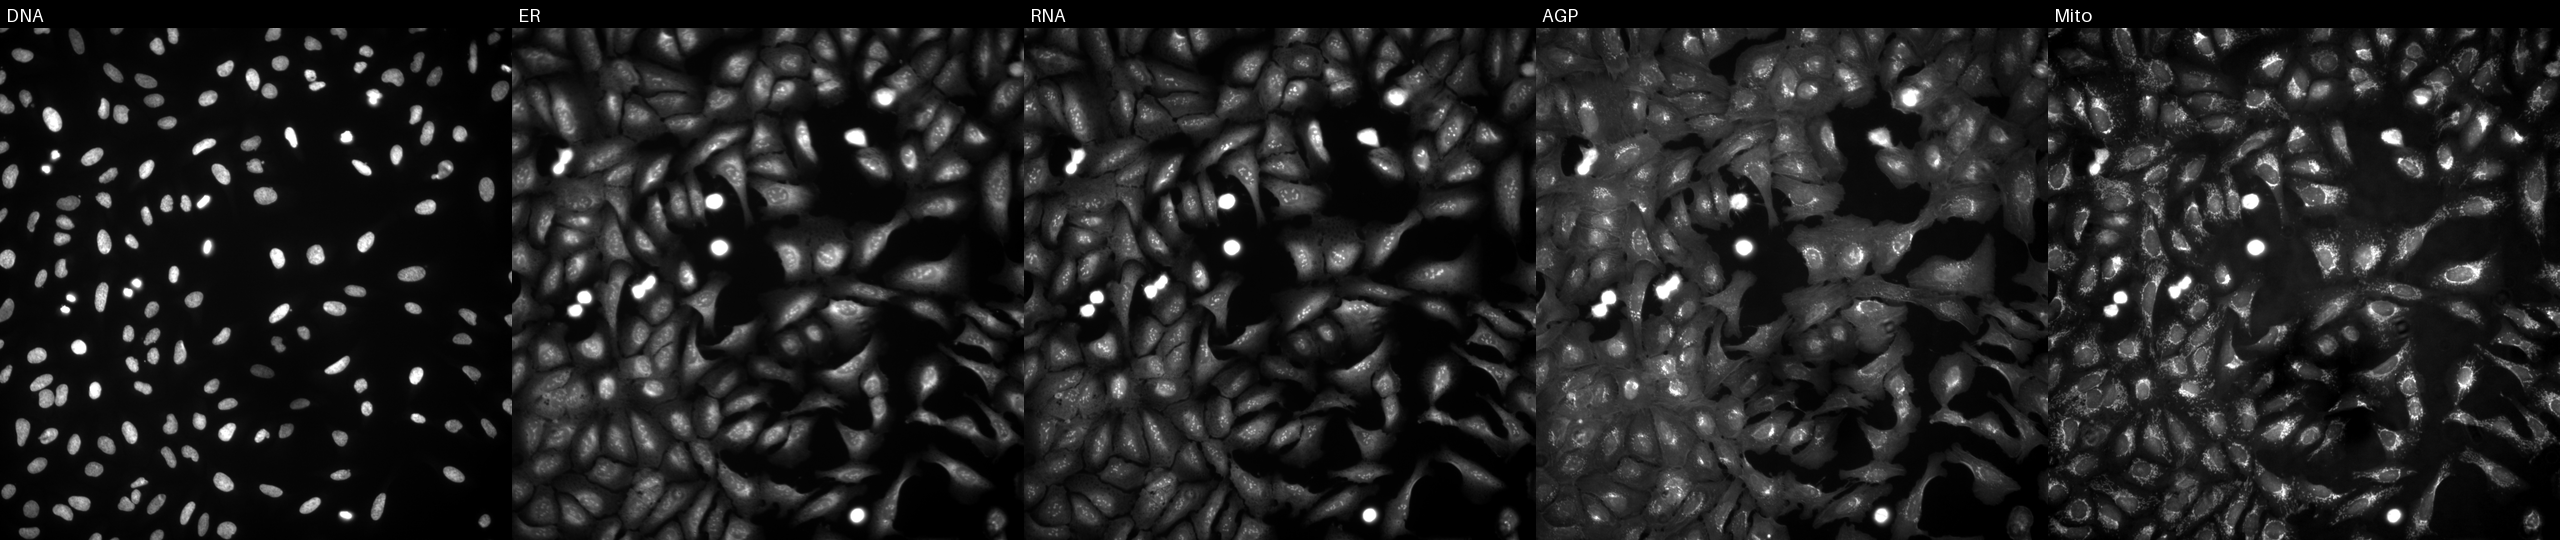
Five-channel Cell Painting image of U2OS cells transduced with an ORF construct for NSUN5 (JUMP id JCP2022_915097). Panels show, left to right, Hoechst 33342, concanavalin A, SYTO 14, phalloidin and WGA, MitoTracker.